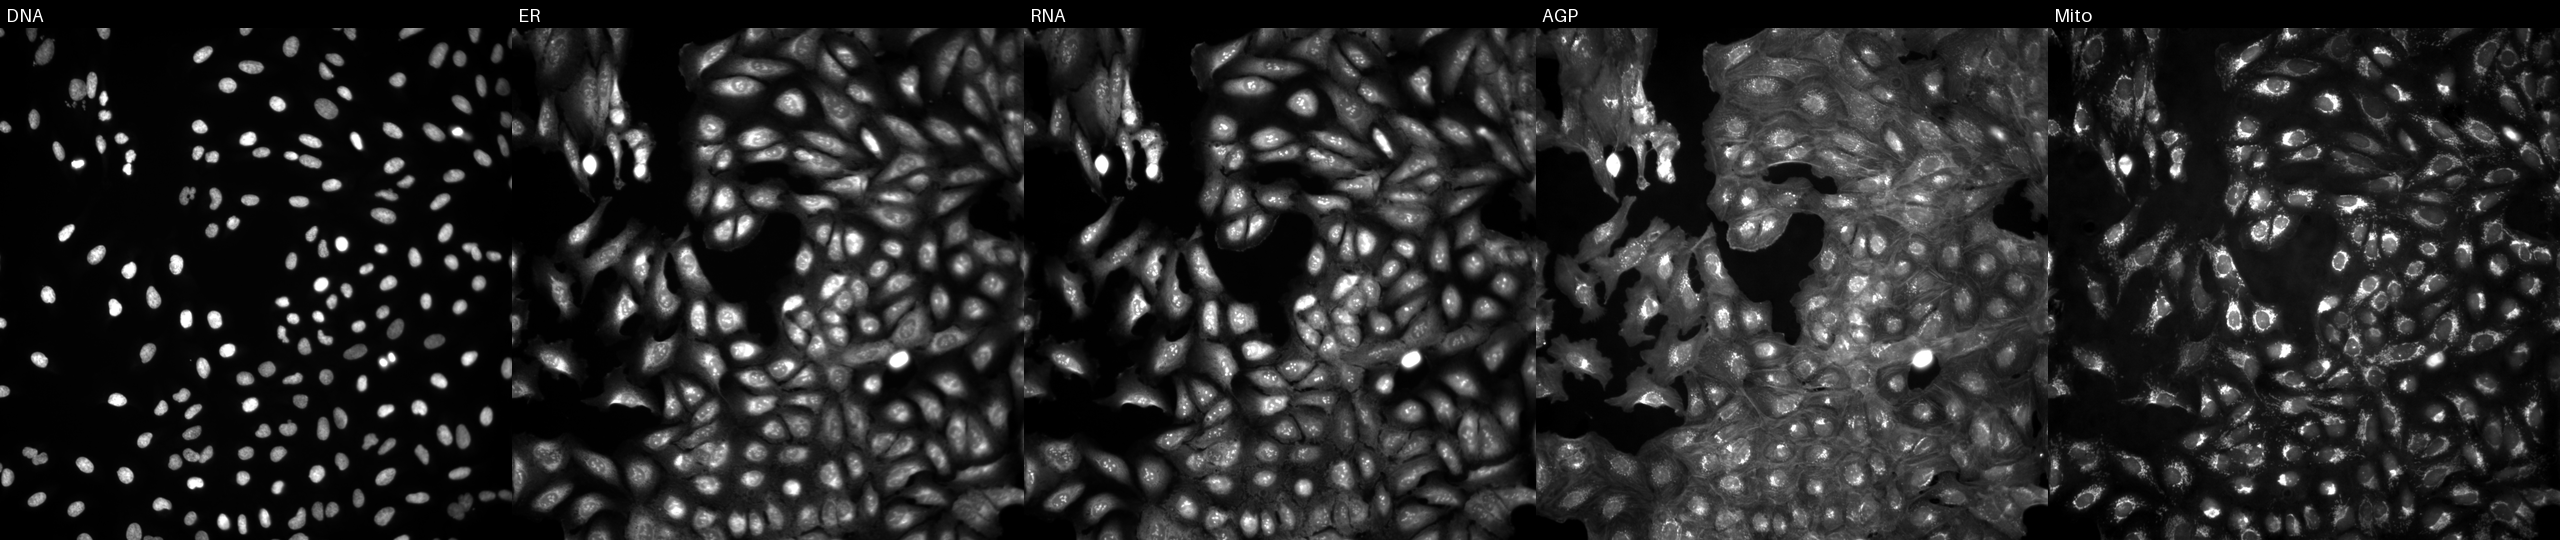
Five-channel Cell Painting image of U2OS cells untreated (empty-well control) (JUMP id JCP2022_999999). The five panels, left to right, show Hoechst 33342, concanavalin A, SYTO 14, phalloidin and WGA, MitoTracker.